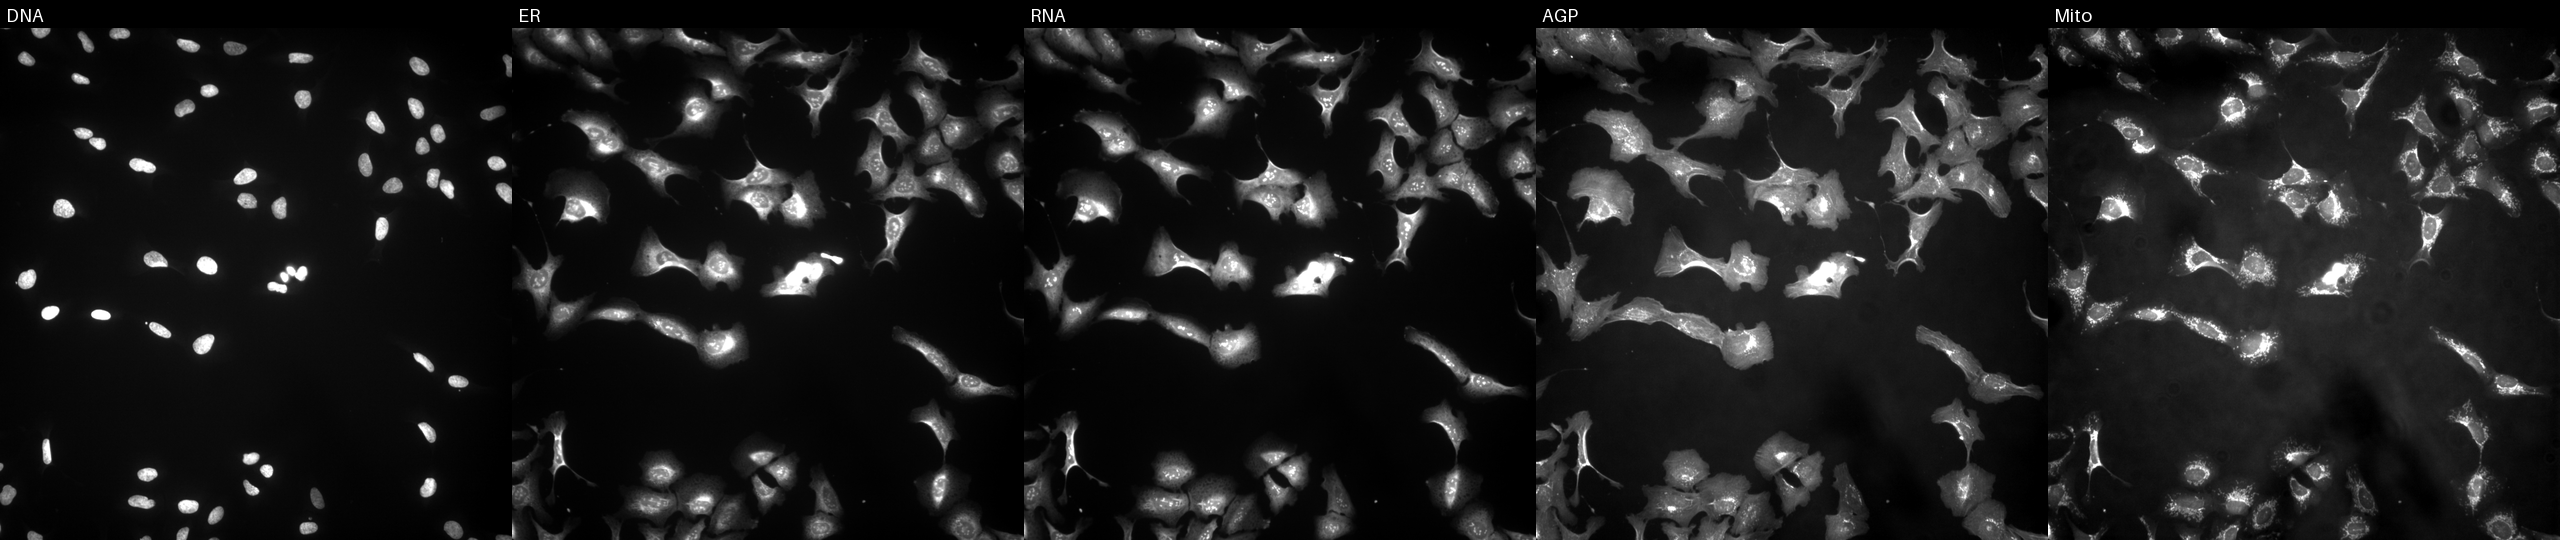
High-content fluorescence microscopy (Cell Painting). Cell line: U2OS. Perturbation: overexpressing CFP via ORF transduction (JUMP id JCP2022_906284). Channels (left→right): DNA, ER, RNA, AGP, and Mito.